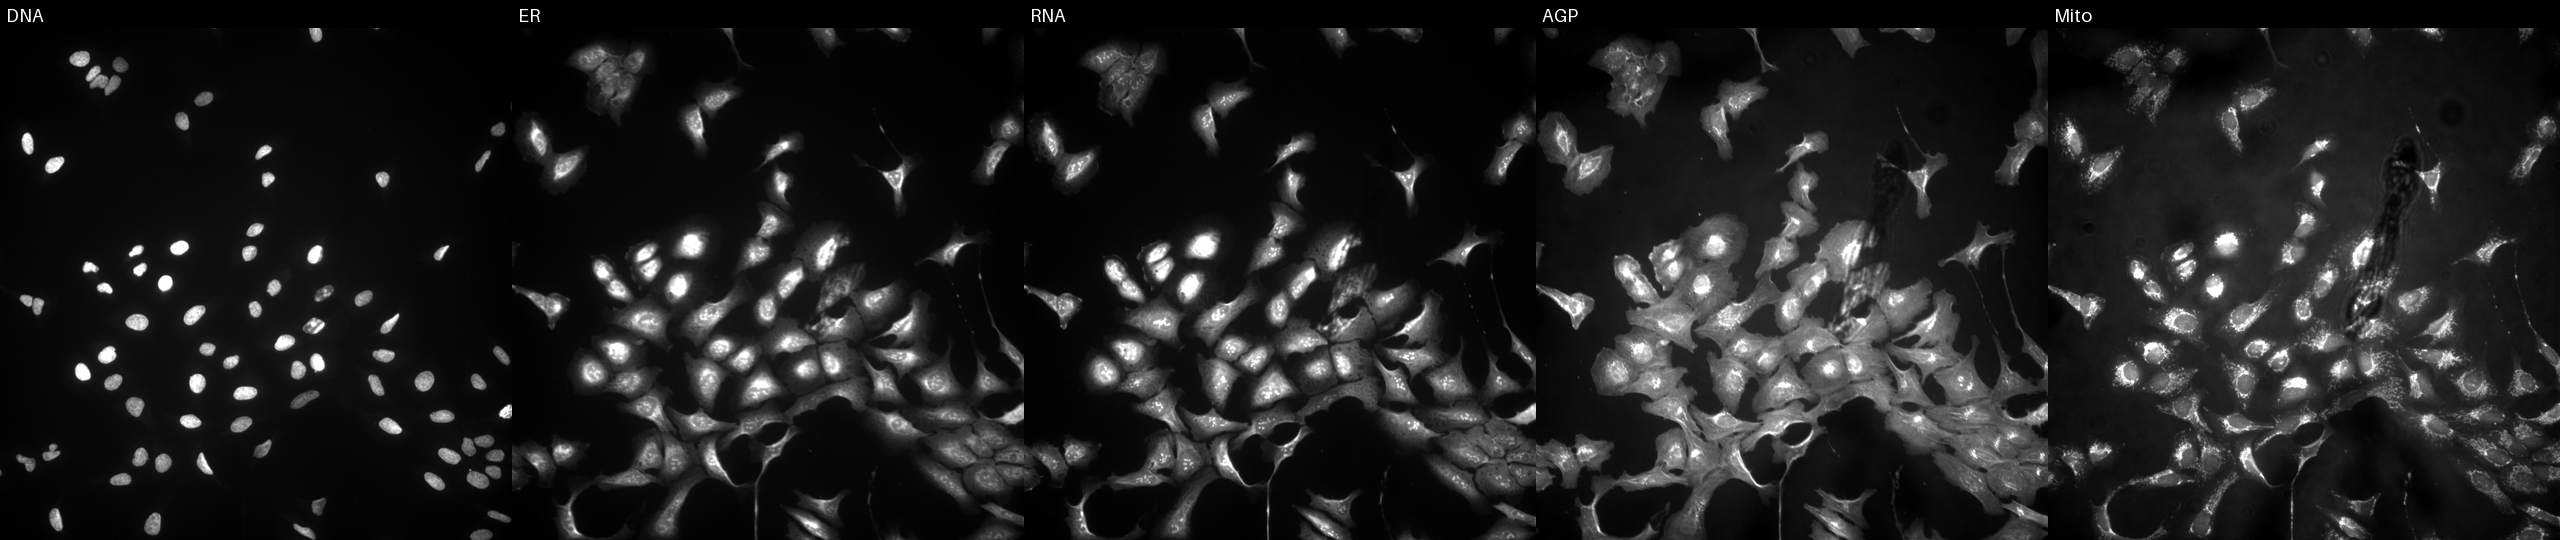
High-content fluorescence microscopy (Cell Painting). Cell line: U2OS. Perturbation: overexpressing DUOXA1 via ORF transduction. Channels (left→right): DNA, ER, RNA, AGP, and Mito.